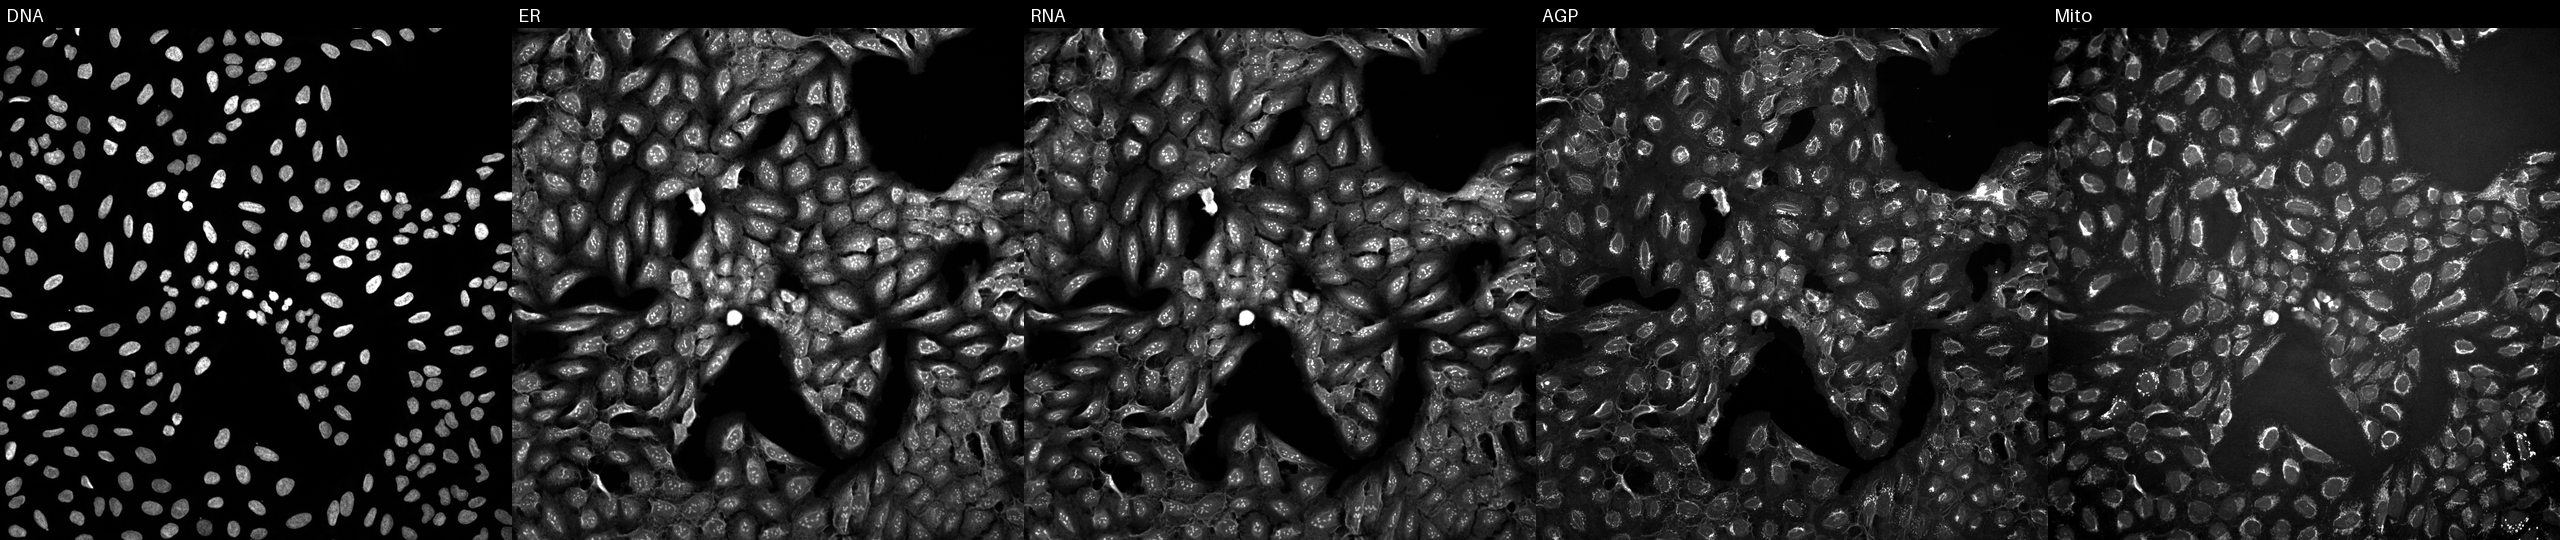
This image strip shows the five Cell Painting channels for a single field of U2OS cells exposed to a small-molecule compound [SMILES: Cc1cc(-c2ccc3c(c2)CCC3N2CC3(CCN(C(=O)Cc4cn5cc(C)sc5n4)CC3)C2)ncn1]. The five panels, left to right, show DNA, ER, RNA, AGP, and Mito. Source 10, plate Dest210803-153958, well A24.